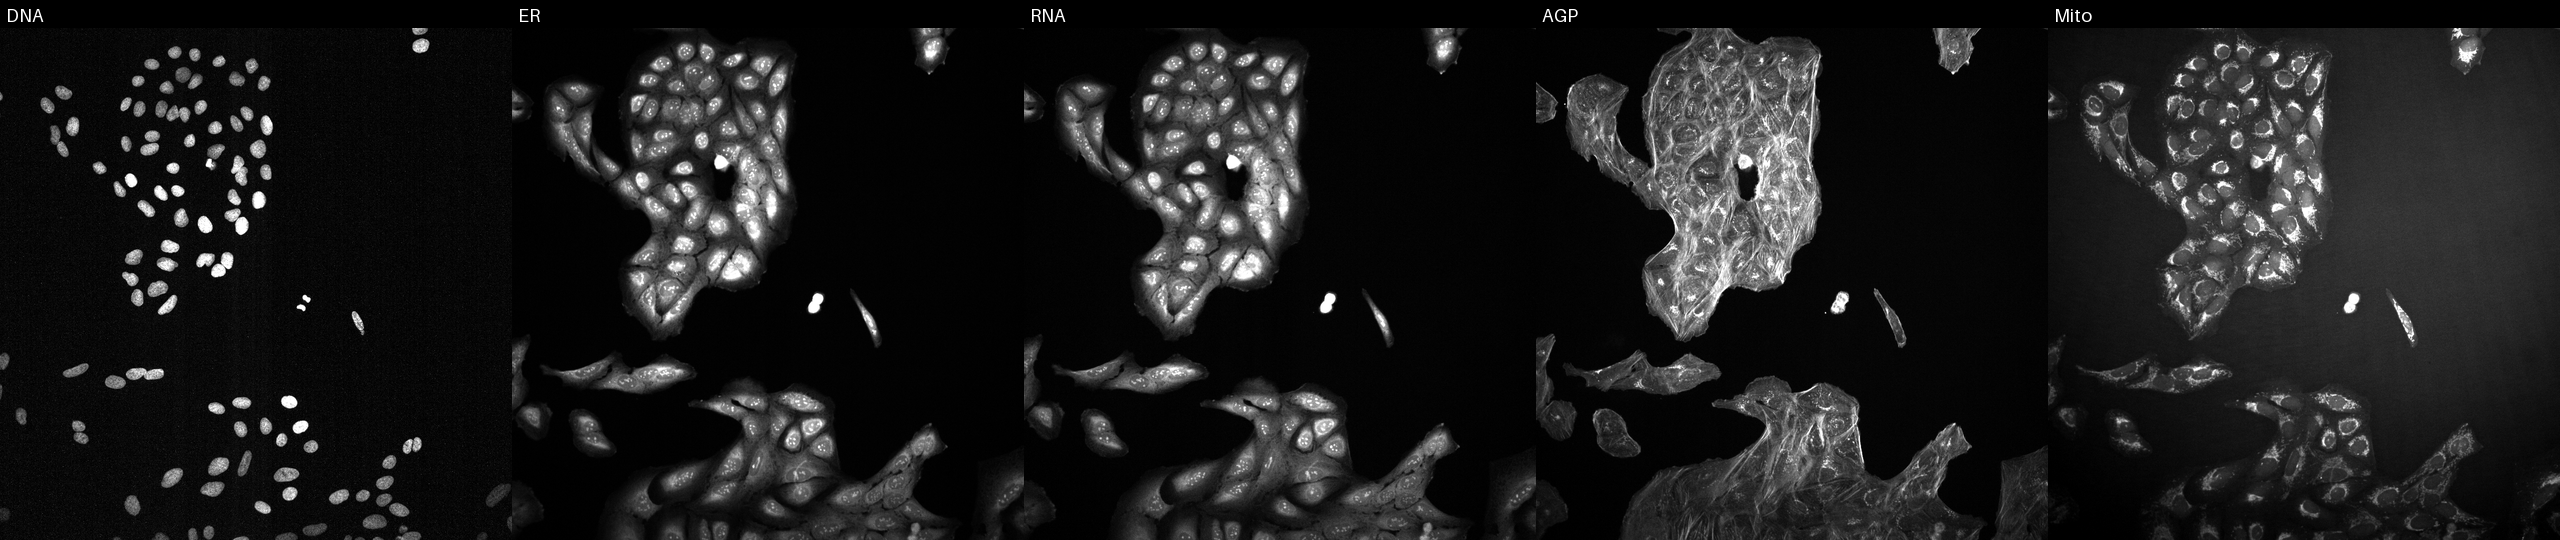
This image strip shows the five Cell Painting channels for a single field of U2OS cells exposed to DMSO alone as a negative control (JUMP id JCP2022_033924). Panels show, left to right, Hoechst 33342, concanavalin A, SYTO 14, phalloidin and WGA, MitoTracker.